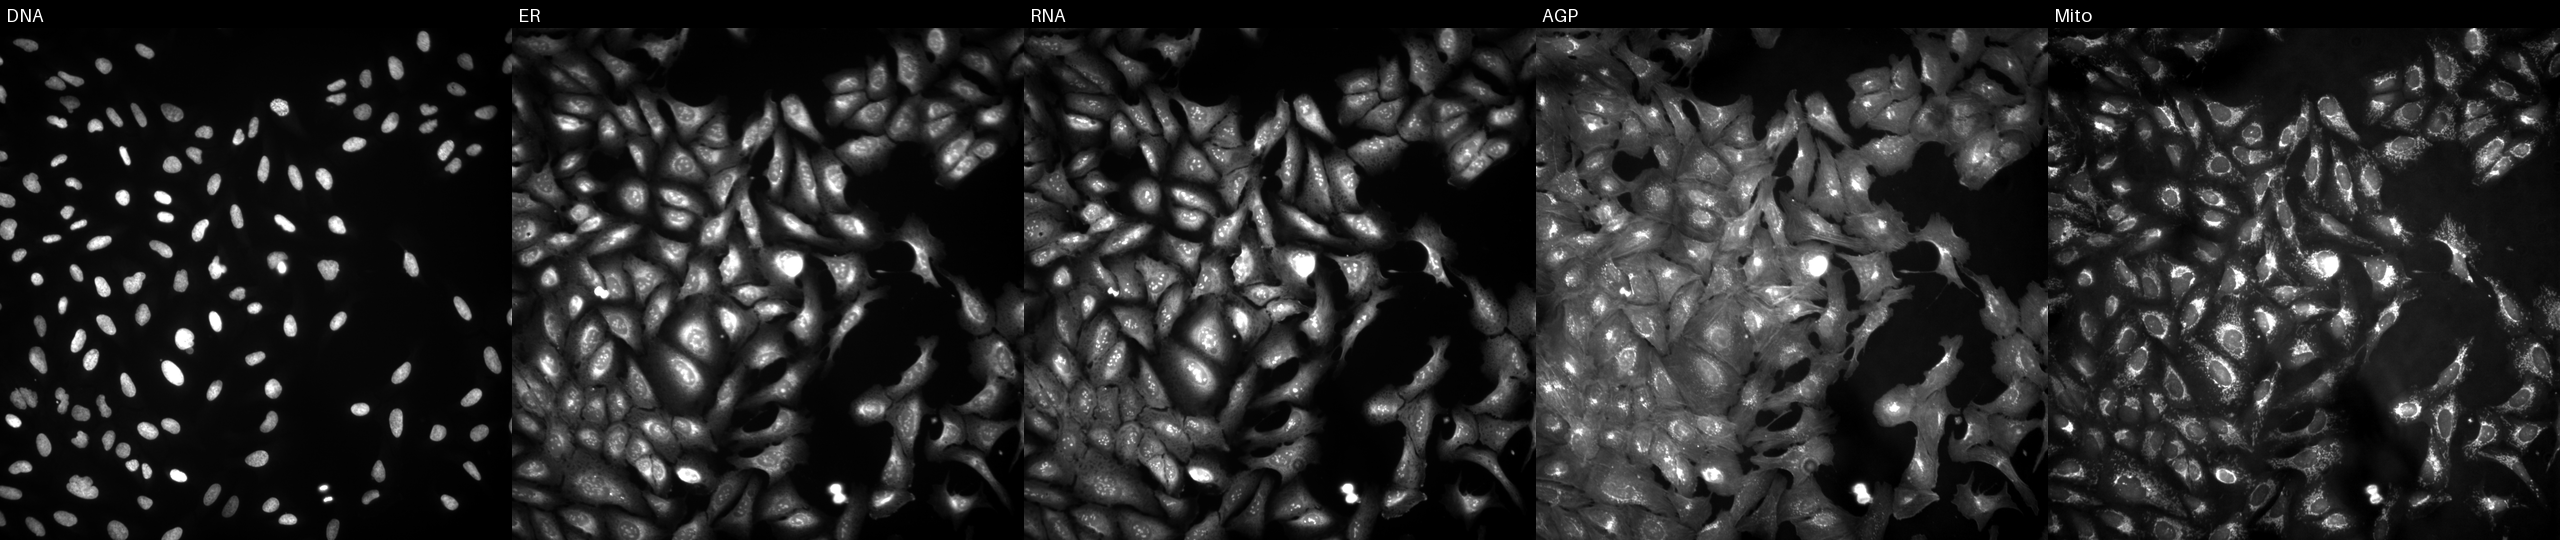
JUMP Cell Painting — ORF plate. U2OS cells transduced with an ORF construct for TMEM31. The five panels, left to right, show DNA, ER, RNA, AGP, and Mito. Source 4, plate BR00121543, well B12.